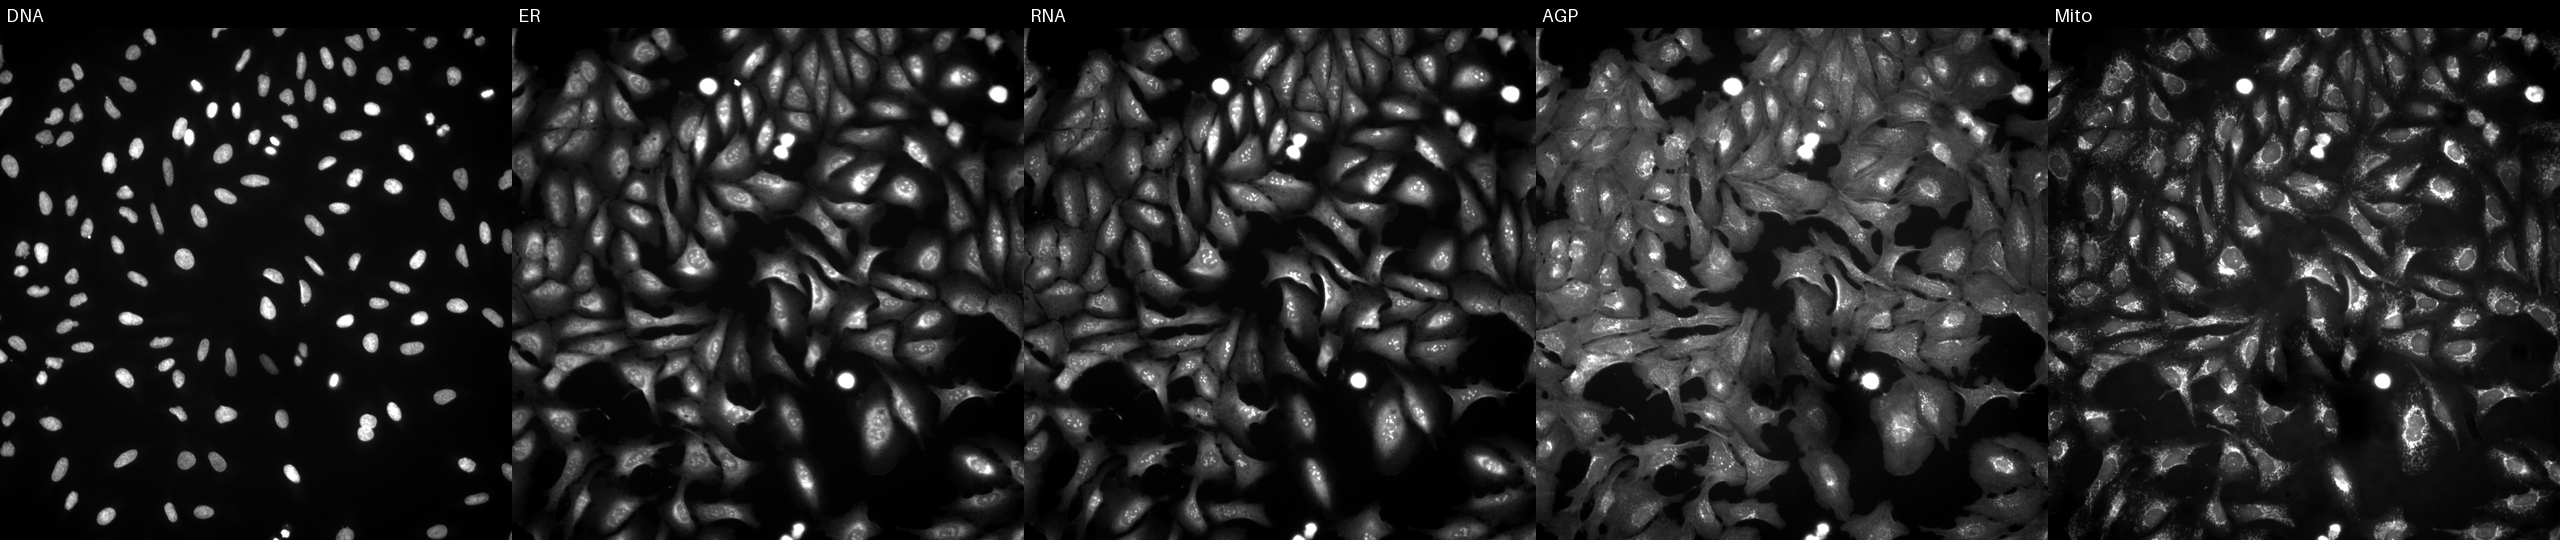
High-content fluorescence microscopy (Cell Painting). Cell line: U2OS. Perturbation: with CYP21A2 overexpressed (ORF) (JUMP id JCP2022_914393). From left to right: DNA (nuclei); ER (endoplasmic reticulum); RNA (nucleoli and cytoplasmic RNA); AGP (actin cytoskeleton, Golgi, and plasma membrane); Mito (mitochondria). Source 4, plate BR00124790, well G07.